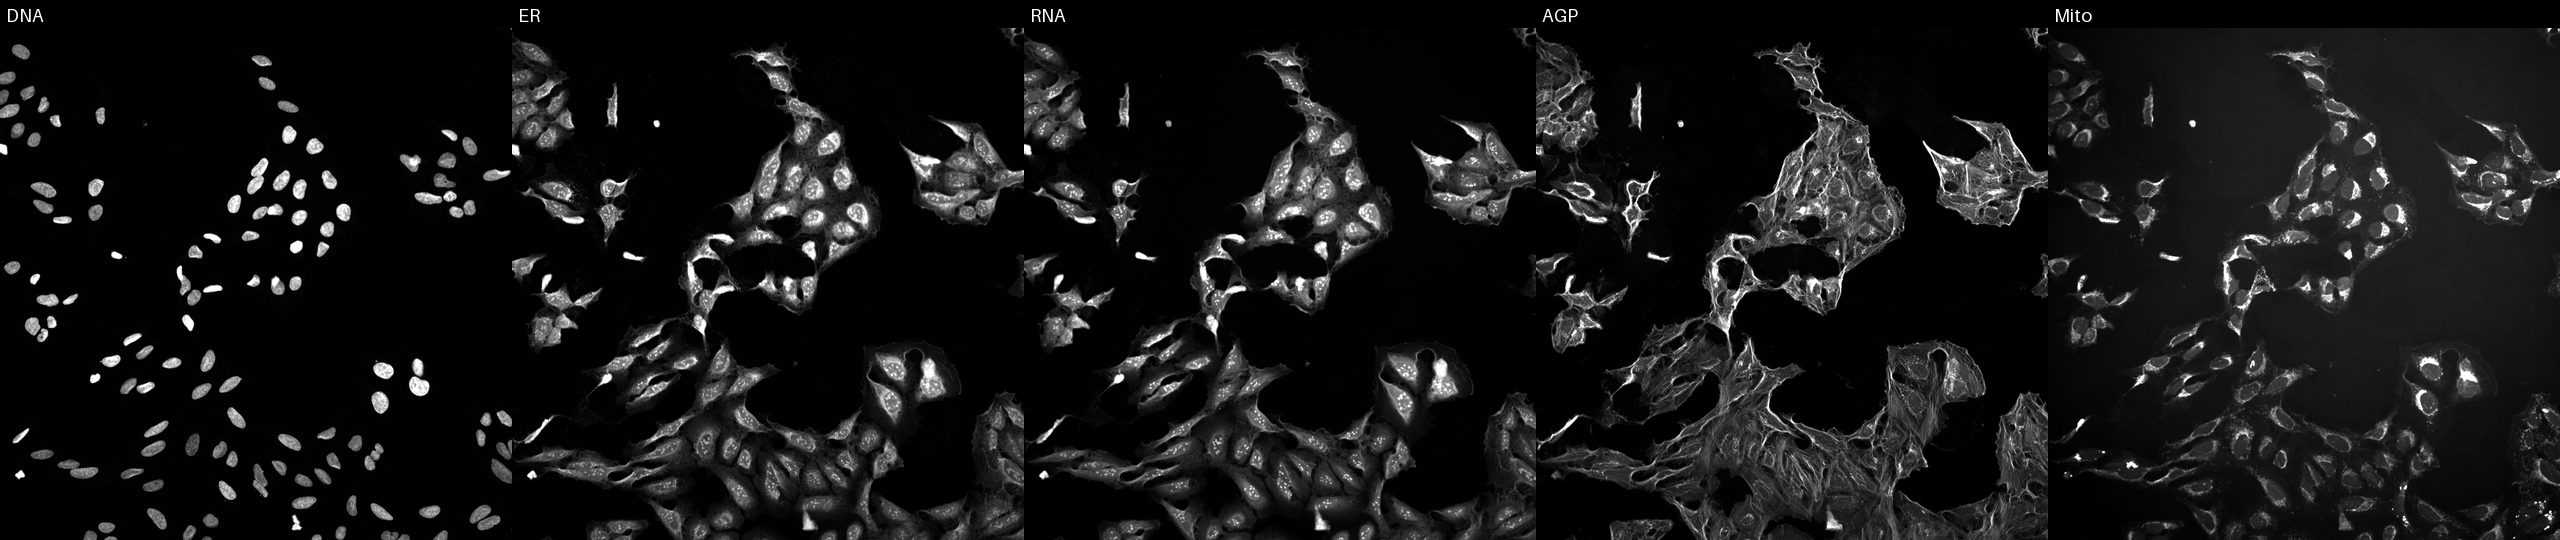
U2OS cells, Cell Painting assay, treated with DMSO vehicle only (negative control). Channels (left→right): Hoechst 33342, concanavalin A, SYTO 14, phalloidin and WGA, MitoTracker. Each panel is percentile-stretched 16-bit fluorescence. Source 10, plate Dest210726-160150, well K07.